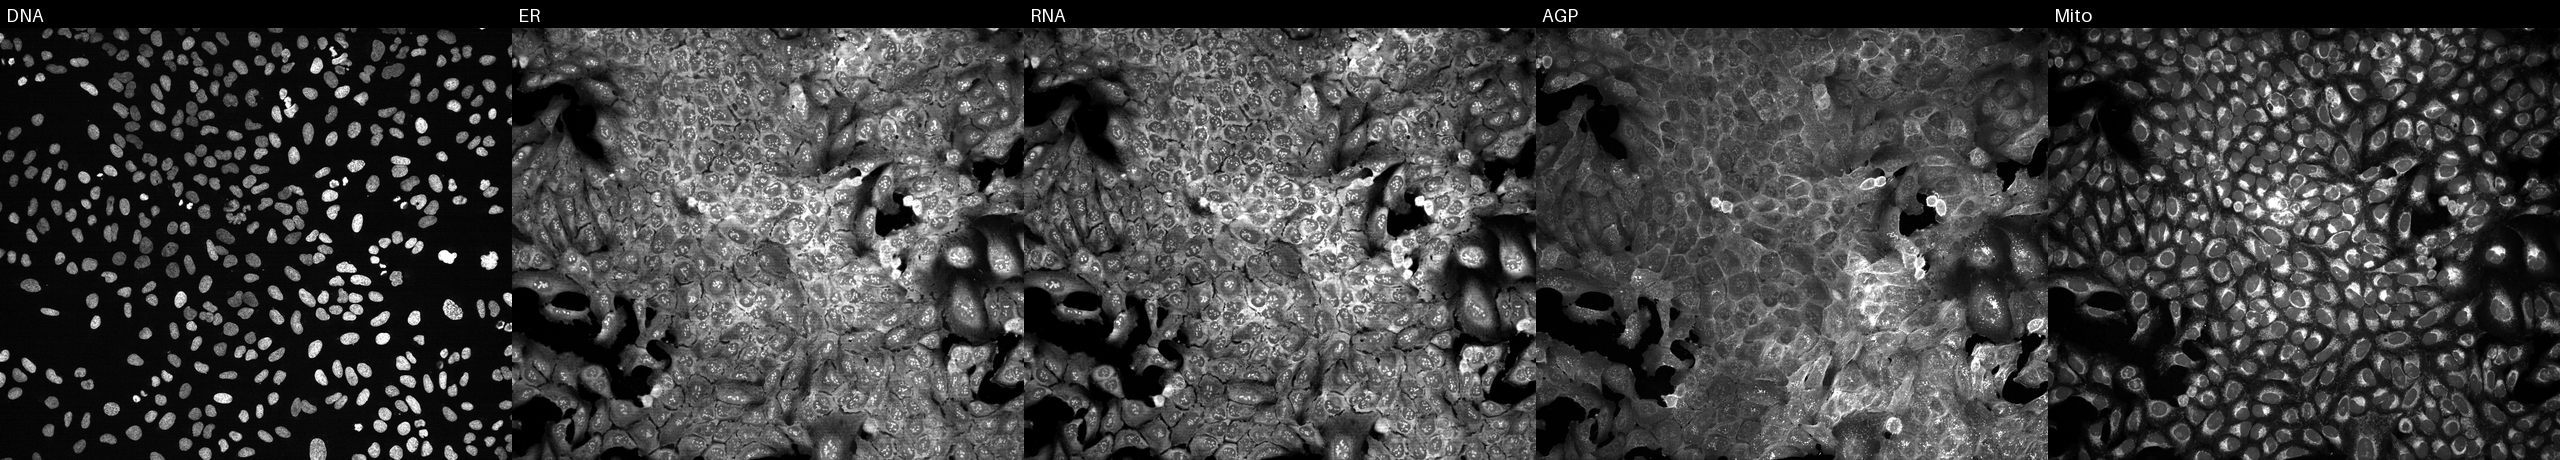
This image strip shows the five Cell Painting channels for a single field of U2OS cells with RNF14 knocked out by CRISPR. Channels (left→right): Hoechst 33342, concanavalin A, SYTO 14, phalloidin and WGA, MitoTracker. Source 13, plate CP-CC9-R6-19, well H12.